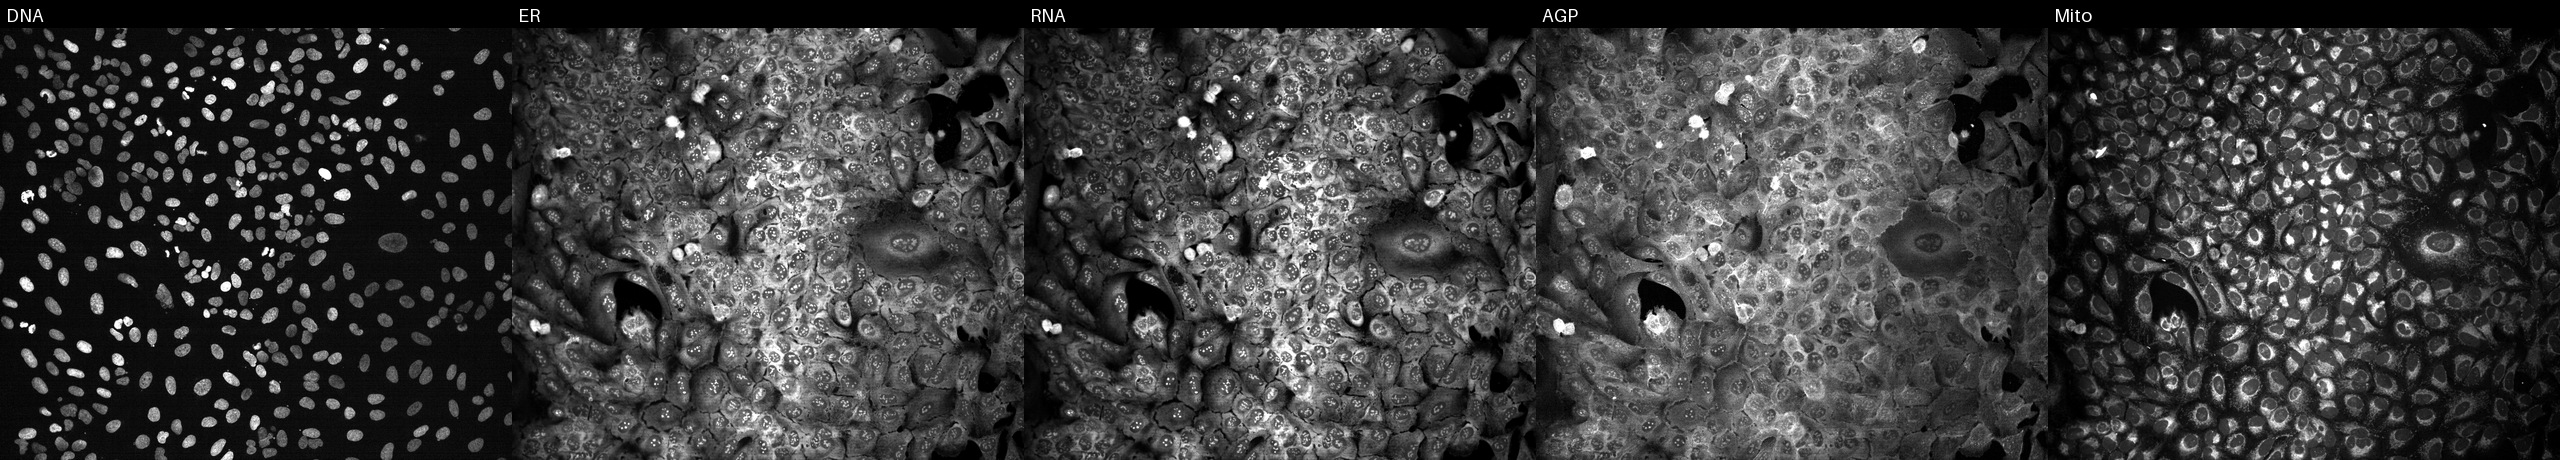
From left to right: DNA, ER, RNA, AGP, and Mito. U2OS osteosarcoma cells with SLC1A4 knocked out by CRISPR. Cell Painting assay, JUMP-CP dataset.